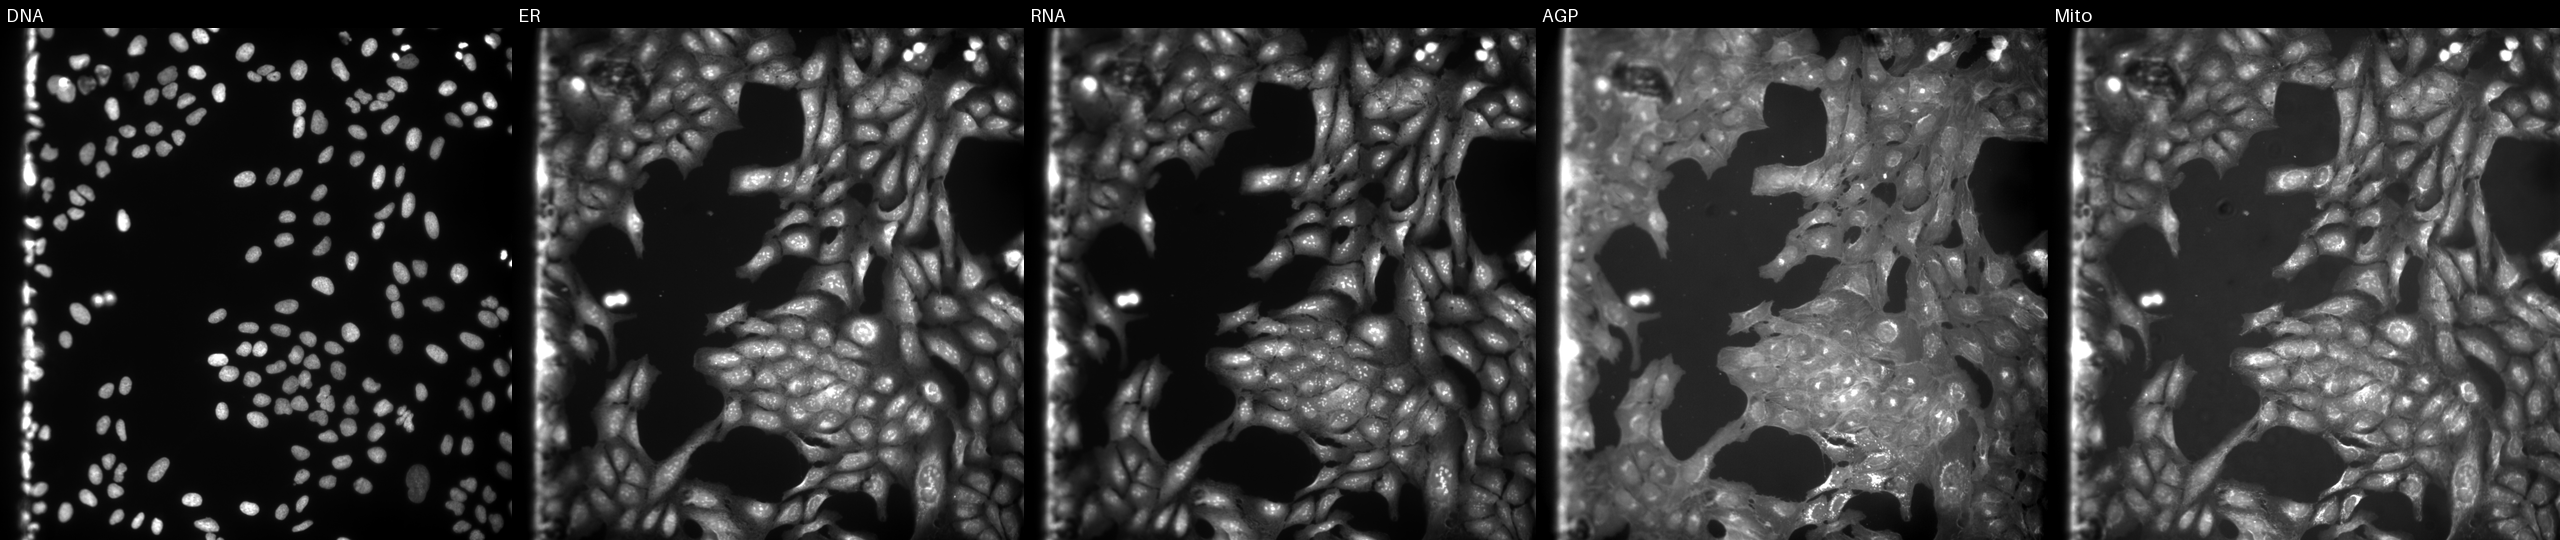
JUMP Cell Painting — COMPOUND plate. U2OS cells treated with TC-S-7004 (positive-control compound) (JUMP id JCP2022_012818). From left to right: DNA, ER, RNA, AGP, and Mito.